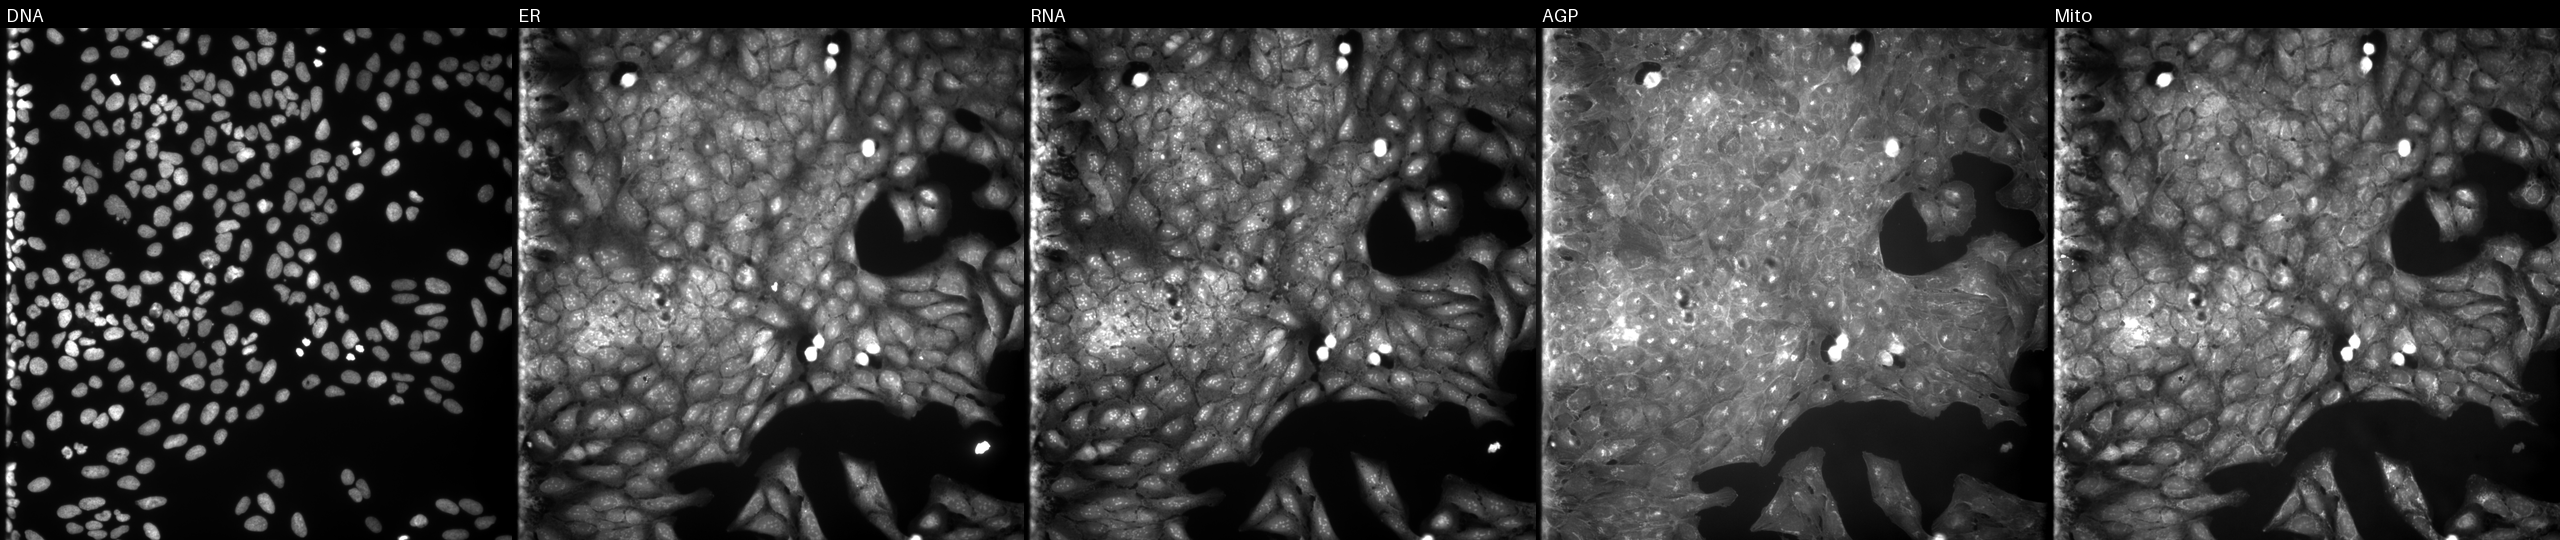
Channels (left→right): Hoechst 33342, concanavalin A, SYTO 14, phalloidin and WGA, MitoTracker. U2OS osteosarcoma cells exposed to the positive-control compound dexamethasone (JUMP id JCP2022_025848). Cell Painting assay, JUMP-CP dataset.